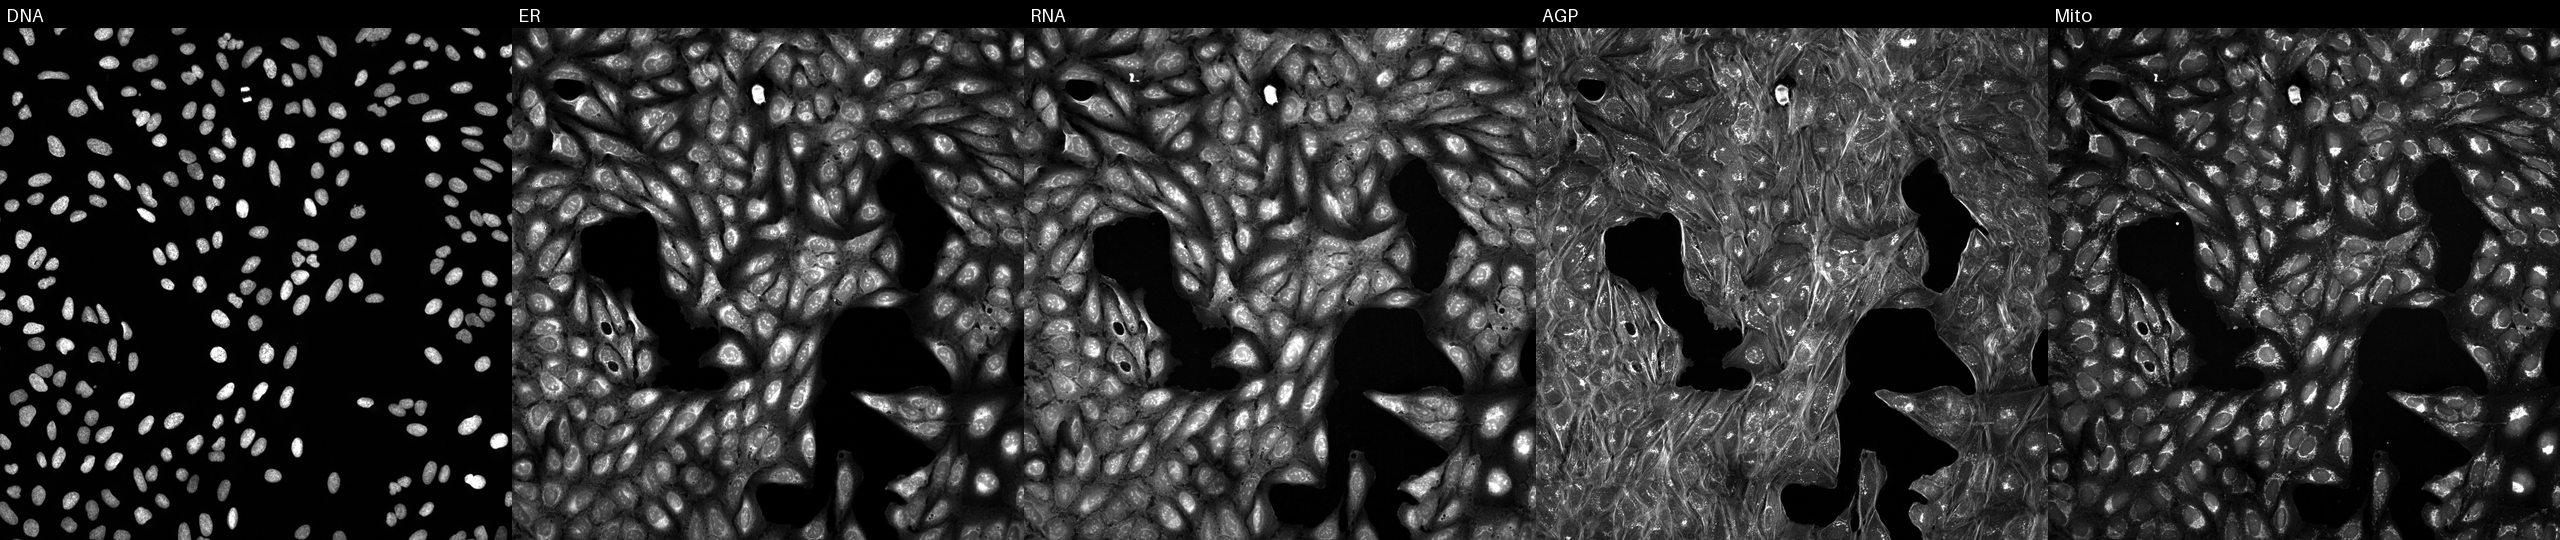
High-content fluorescence microscopy (Cell Painting). Cell line: U2OS. Perturbation: perturbed with a small-molecule compound [SMILES: CCOC(=O)C1=C(COCCN)N=C(C)C(C(=O)OC)C1c1ccccc1Cl] (JUMP id JCP2022_109350). From left to right: DNA, ER, RNA, AGP, and Mito.